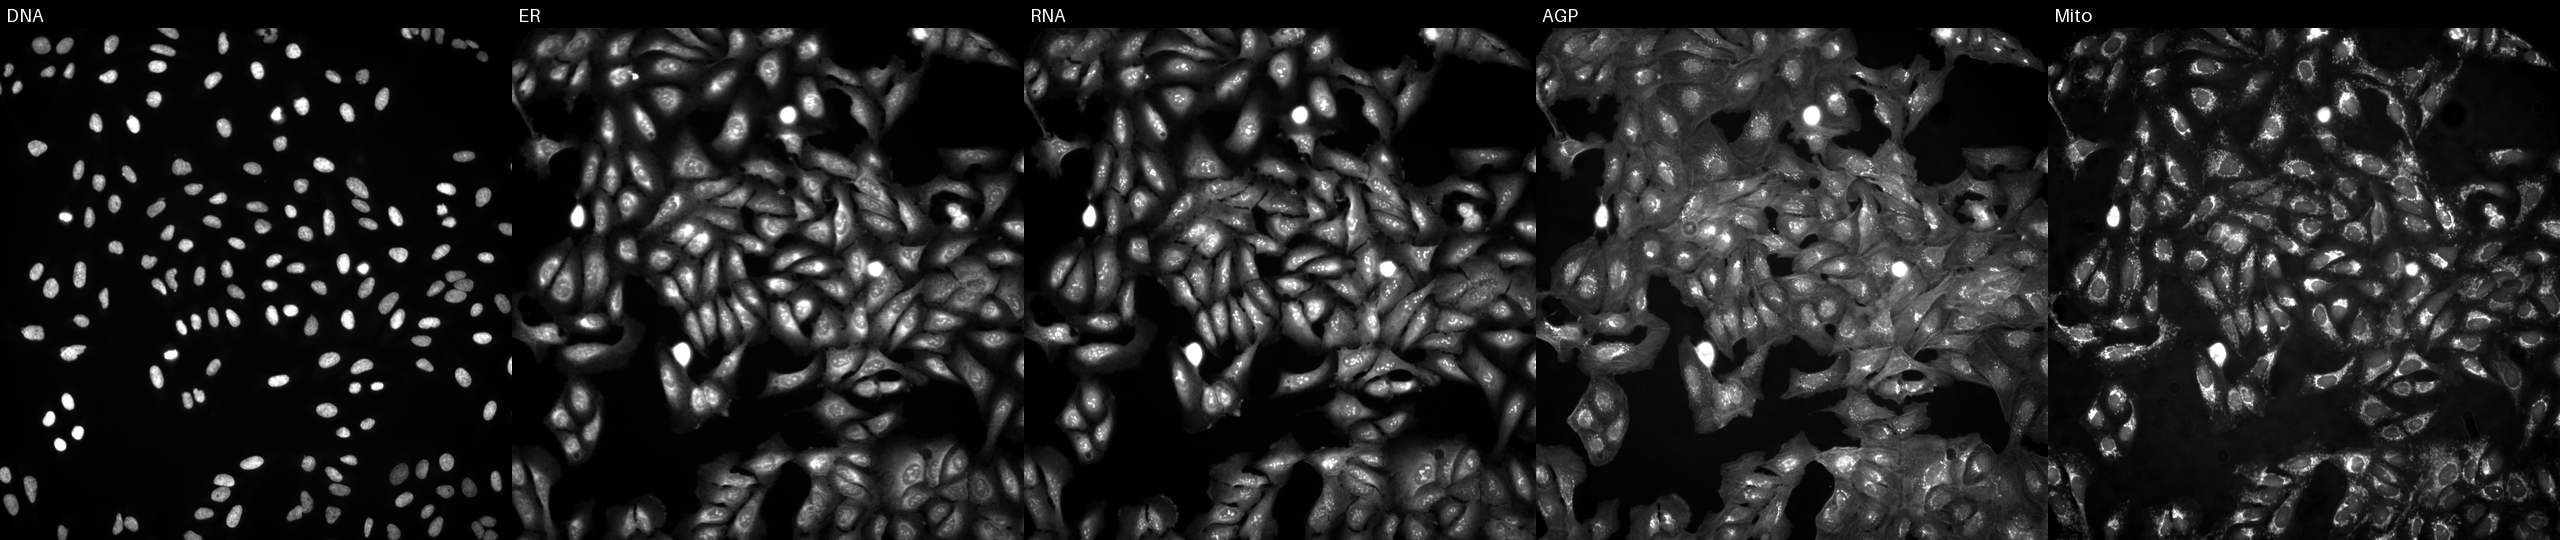
U2OS cells, Cell Painting assay, untreated (empty-well control). The five panels, left to right, show DNA, ER, RNA, AGP, and Mito. Each panel is percentile-stretched 16-bit fluorescence.